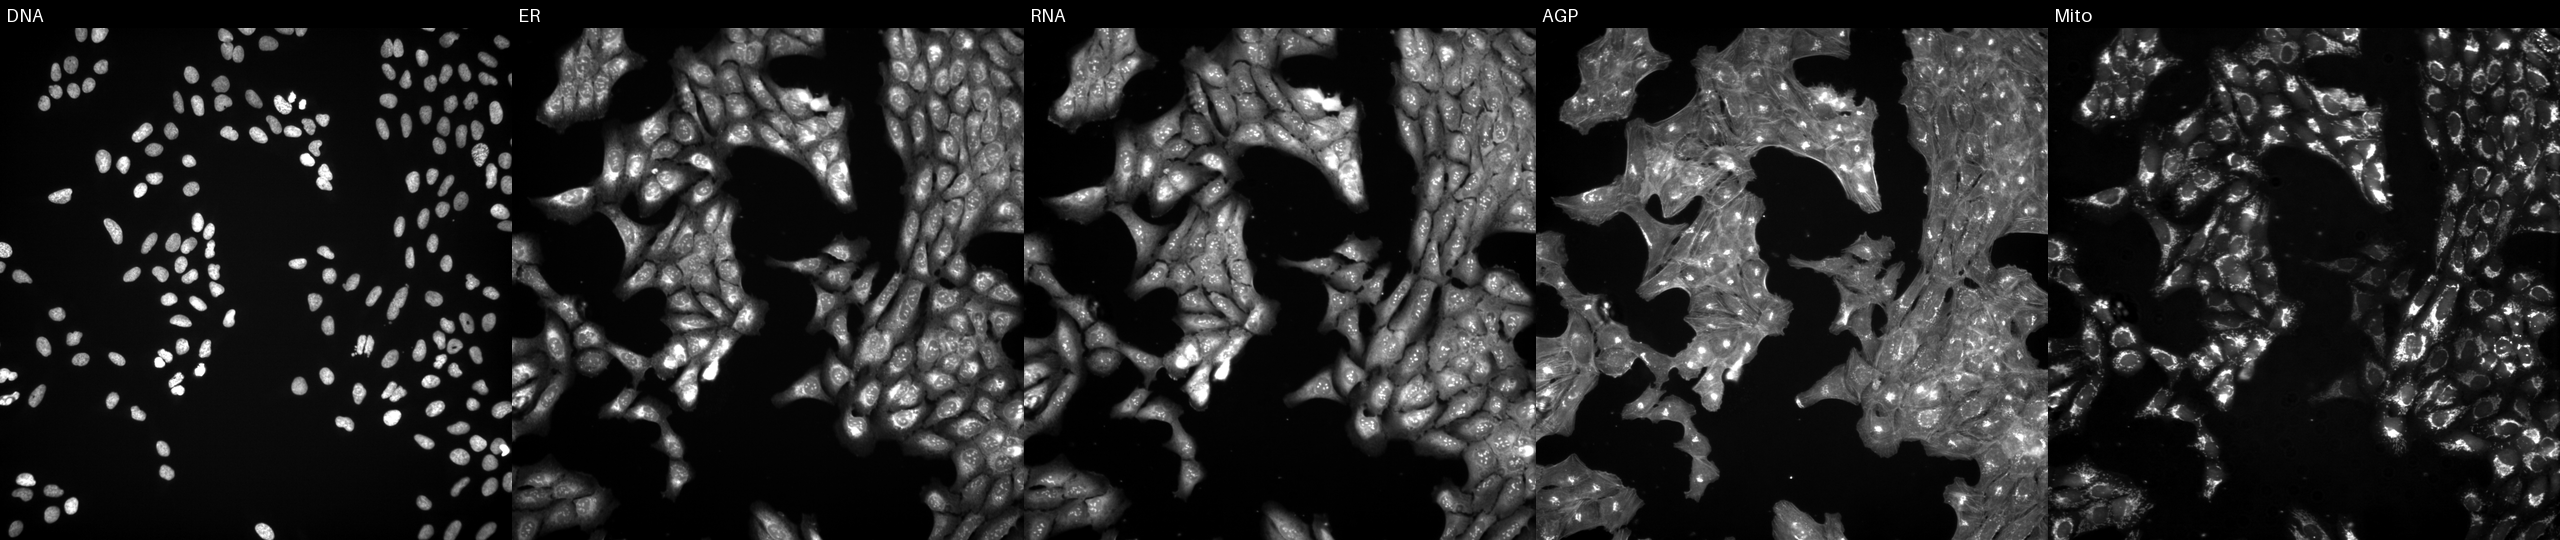
This image strip shows the five Cell Painting channels for a single field of U2OS cells in an empty control well (no perturbation) (JUMP id JCP2022_999999). Panels show, left to right, DNA (nuclei); ER (endoplasmic reticulum); RNA (nucleoli and cytoplasmic RNA); AGP (actin cytoskeleton, Golgi, and plasma membrane); Mito (mitochondria).